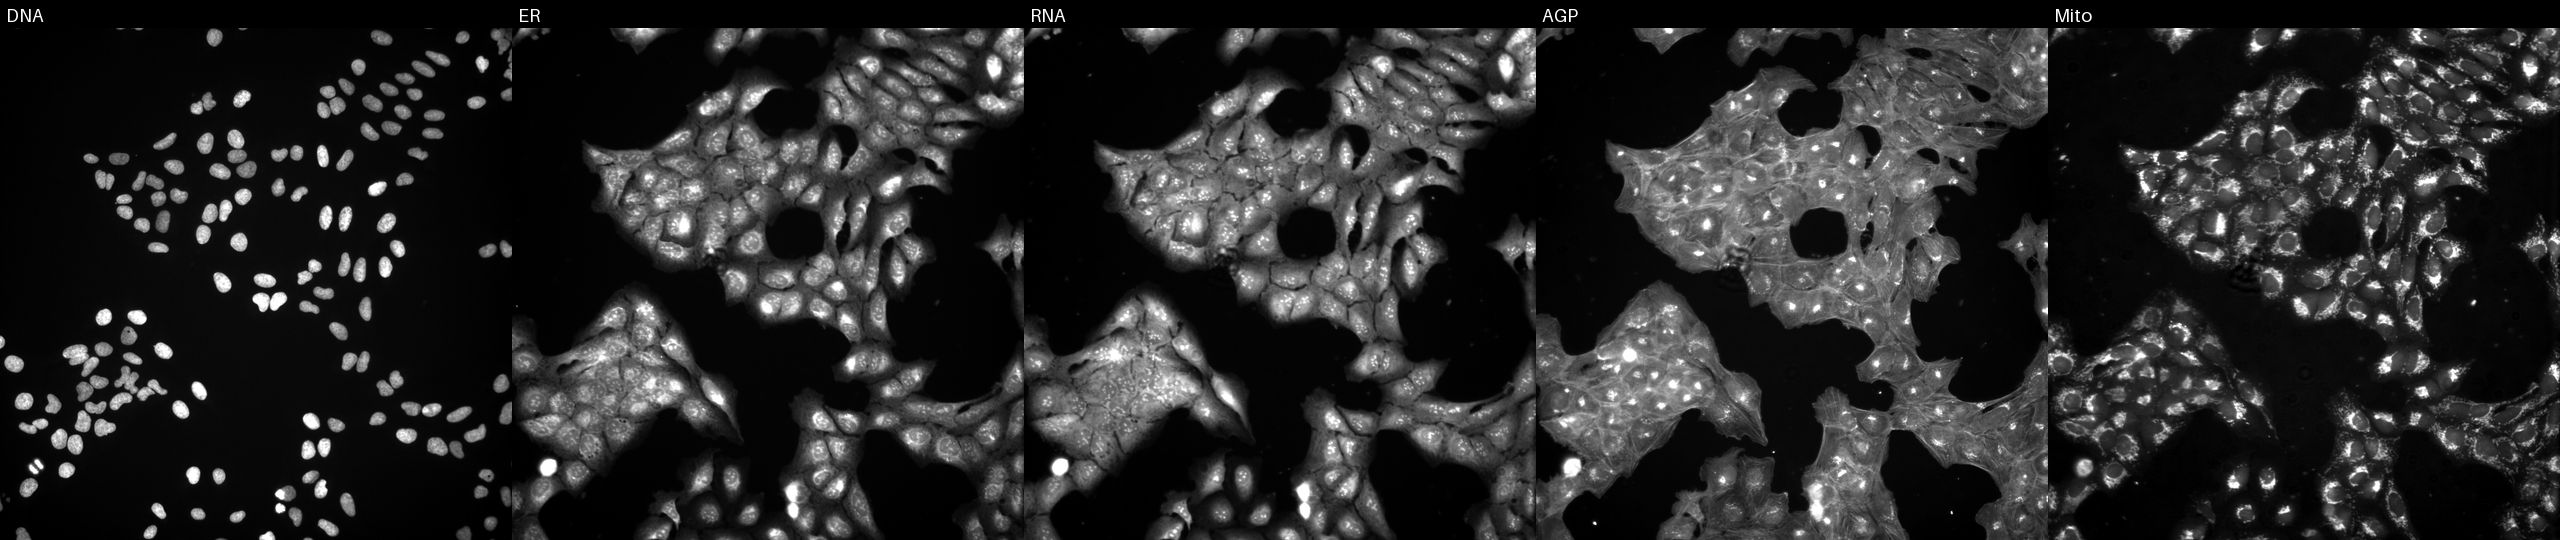
JUMP Cell Painting — COMPOUND plate. U2OS cells untreated (empty-well control) (JUMP id JCP2022_999999). Panels show, left to right, DNA, ER, RNA, AGP, and Mito.